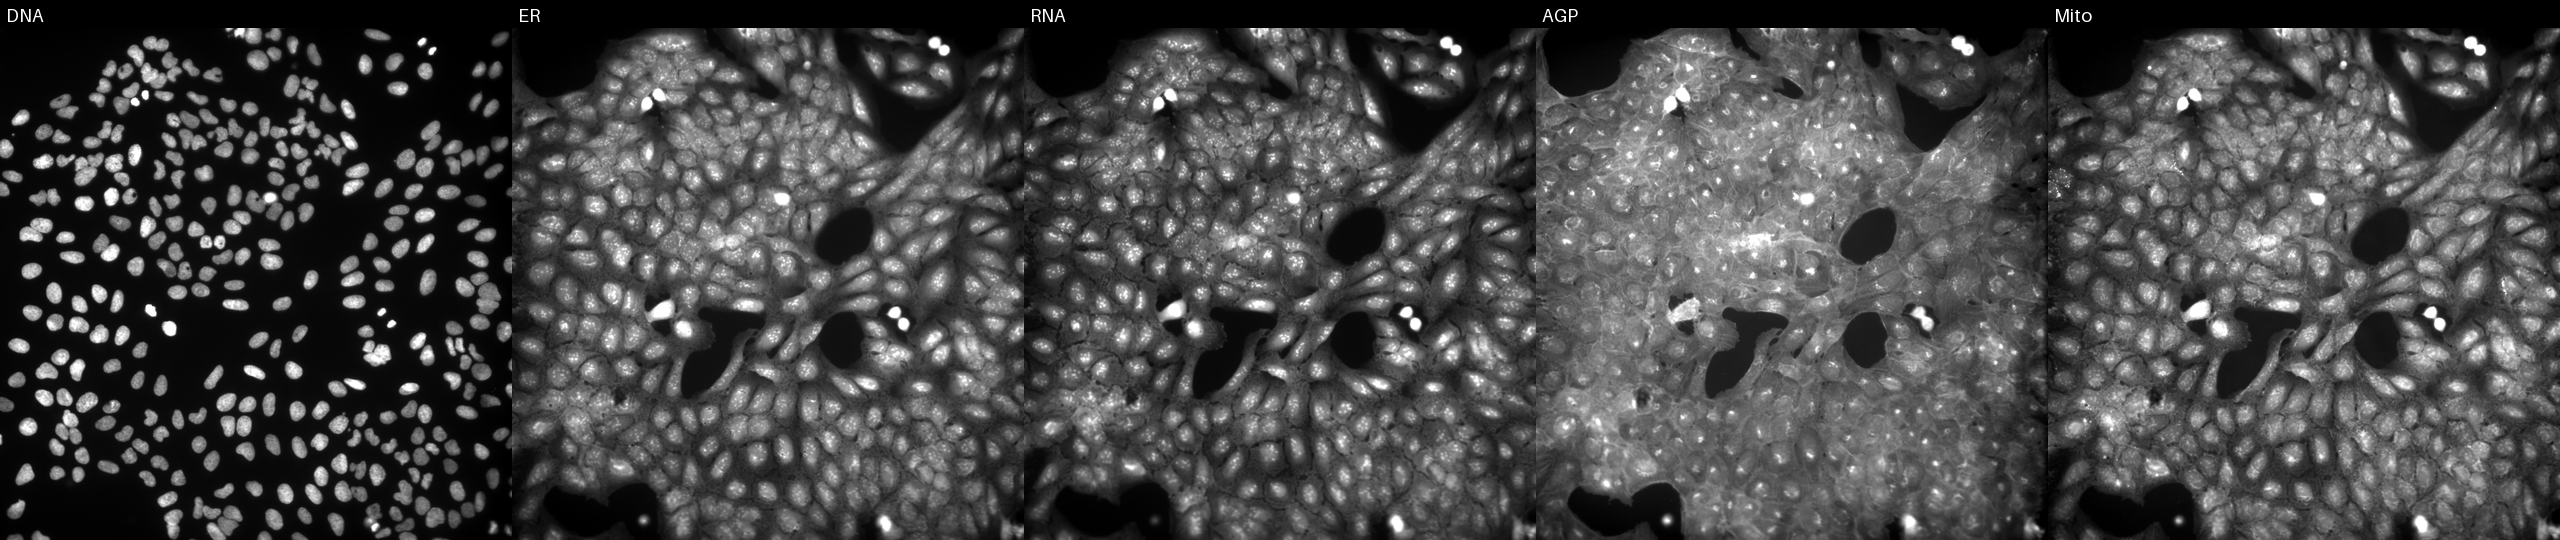
U2OS cells, Cell Painting assay, exposed to a small-molecule compound (InChIKey HQWLQMUECXIKCW-UHFFFAOYSA-N) [SMILES: CCOC(=O)N1CCN(C(=S)NC(=O)c2cncc(Br)c2)CC1]. The five panels, left to right, show DNA, ER, RNA, AGP, and Mito. Each panel is percentile-stretched 16-bit fluorescence.